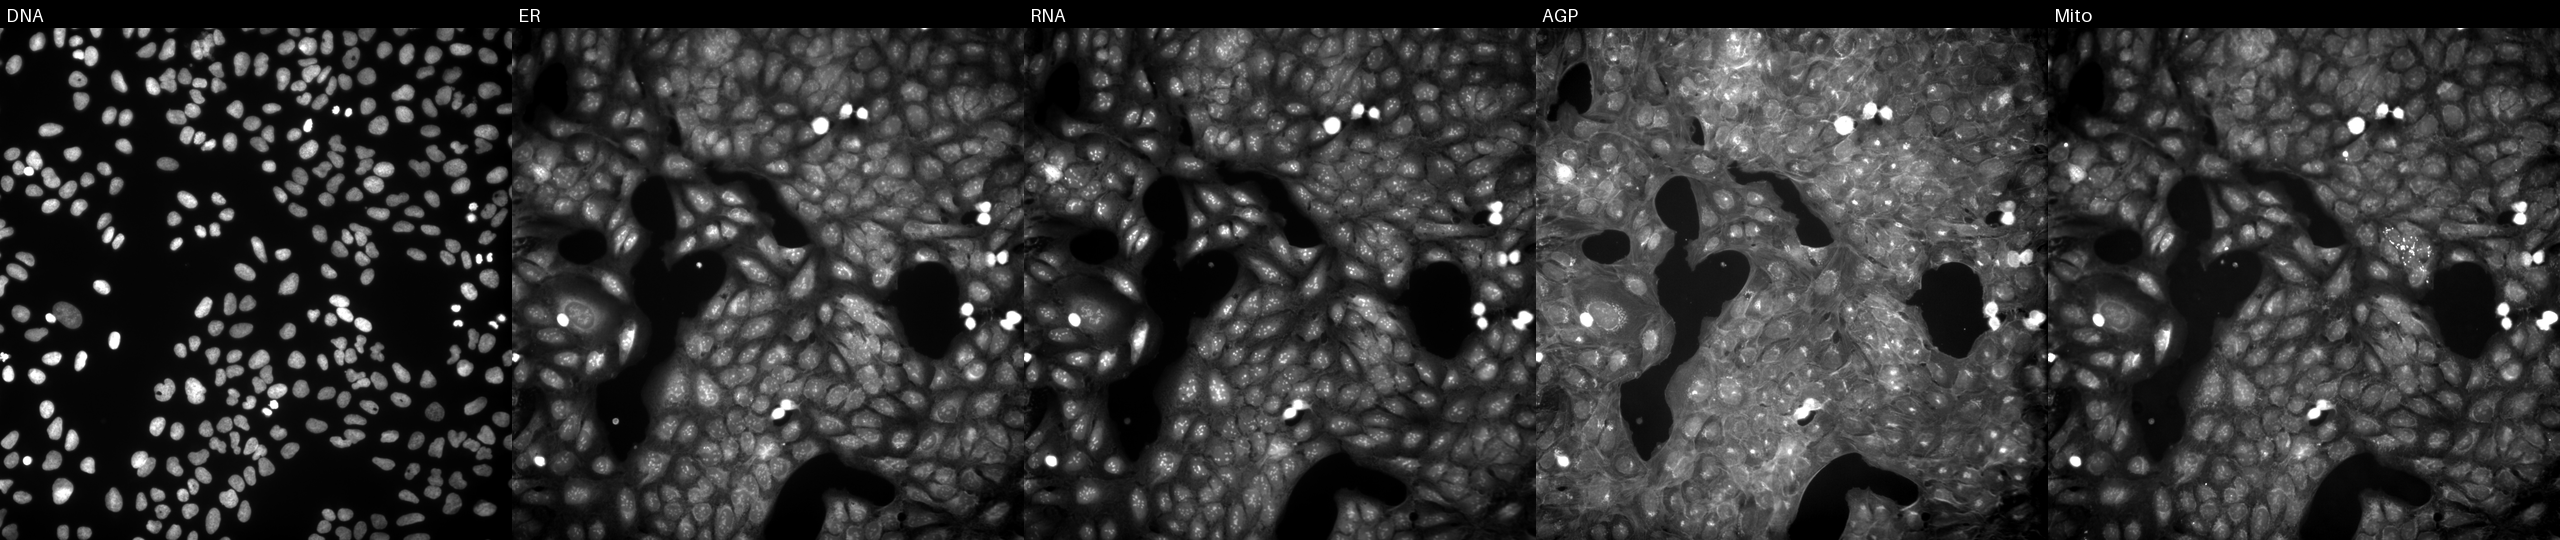
High-content fluorescence microscopy (Cell Painting). Cell line: U2OS. Perturbation: treated with a small-molecule compound (InChIKey IAUYIKVARNQVHK-UHFFFAOYSA-N) (JUMP id JCP2022_033890). Channels (left→right): Hoechst 33342, concanavalin A, SYTO 14, phalloidin and WGA, MitoTracker.